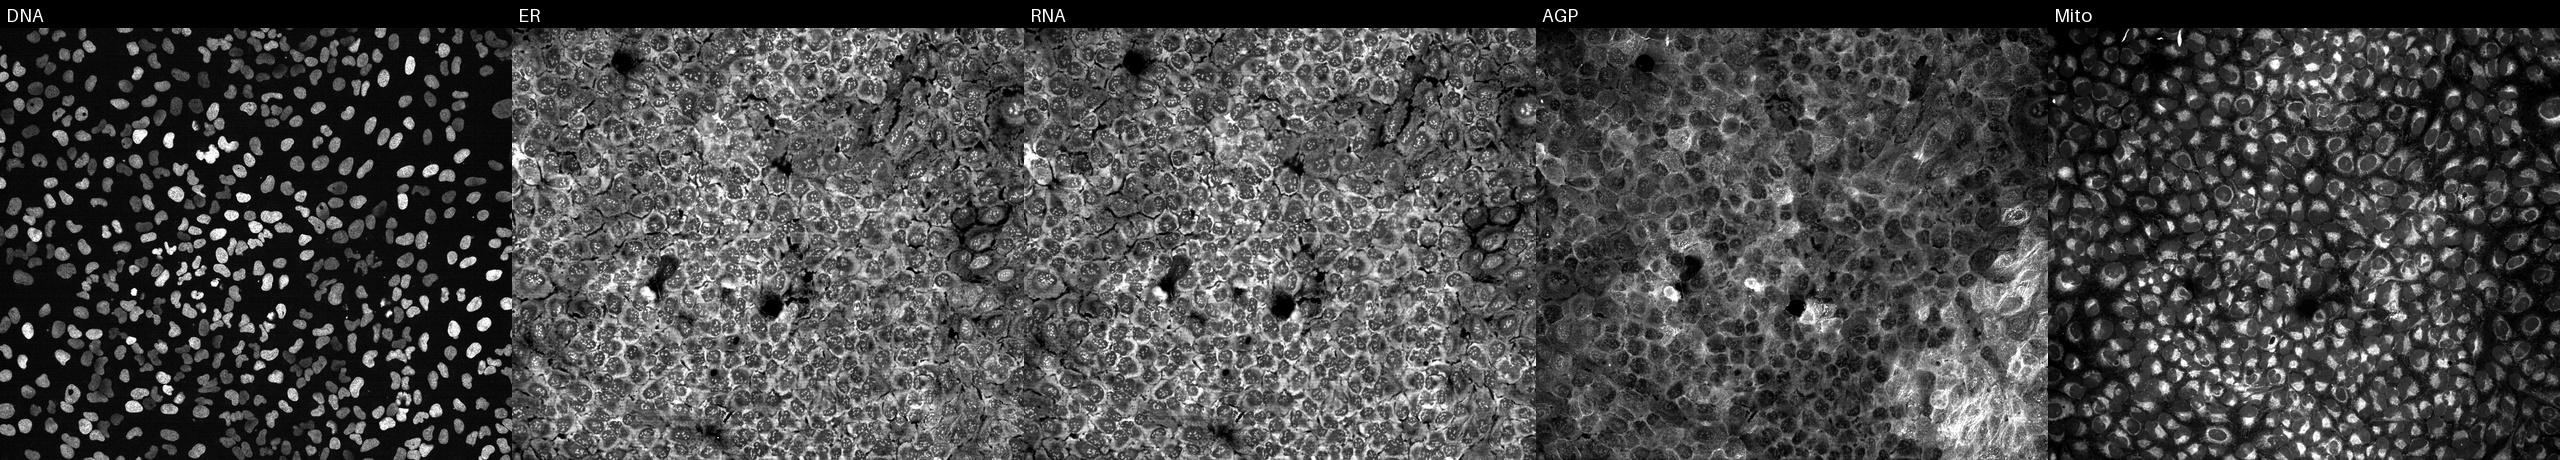
From left to right: Hoechst 33342, concanavalin A, SYTO 14, phalloidin and WGA, MitoTracker. U2OS osteosarcoma cells following CRISPR knockout of PTGES. Cell Painting assay, JUMP-CP dataset.